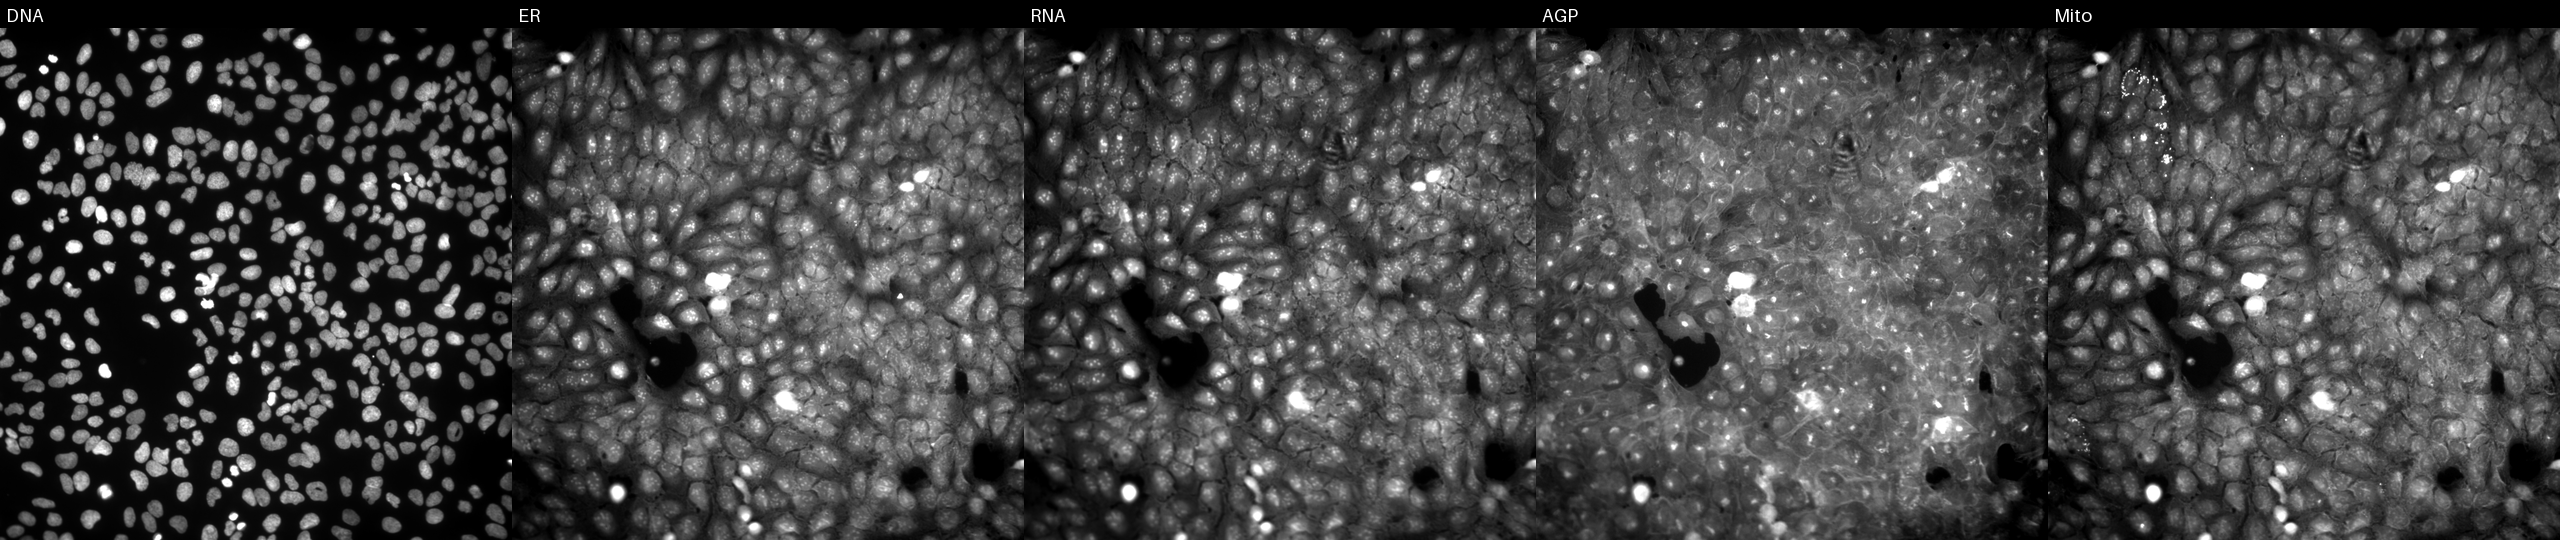
This image strip shows the five Cell Painting channels for a single field of U2OS cells perturbed with a small-molecule compound (JUMP id JCP2022_056168). The five panels, left to right, show DNA, ER, RNA, AGP, and Mito.